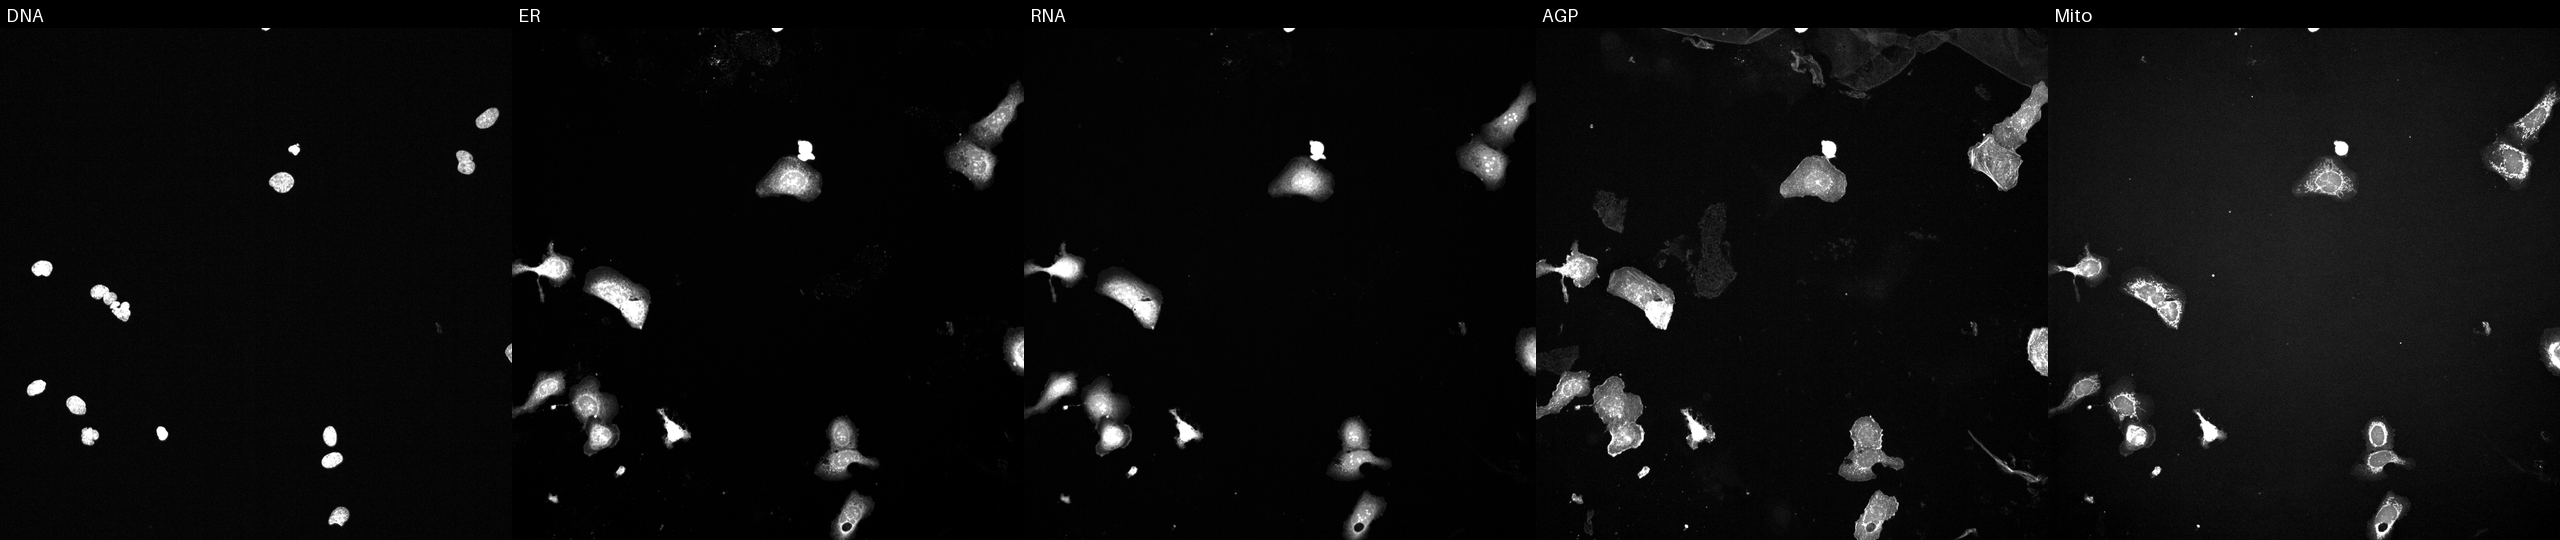
U2OS cells, Cell Painting assay, exposed to a small-molecule compound (JUMP id JCP2022_013856). Channels (left→right): DNA, ER, RNA, AGP, and Mito. Each panel is percentile-stretched 16-bit fluorescence.